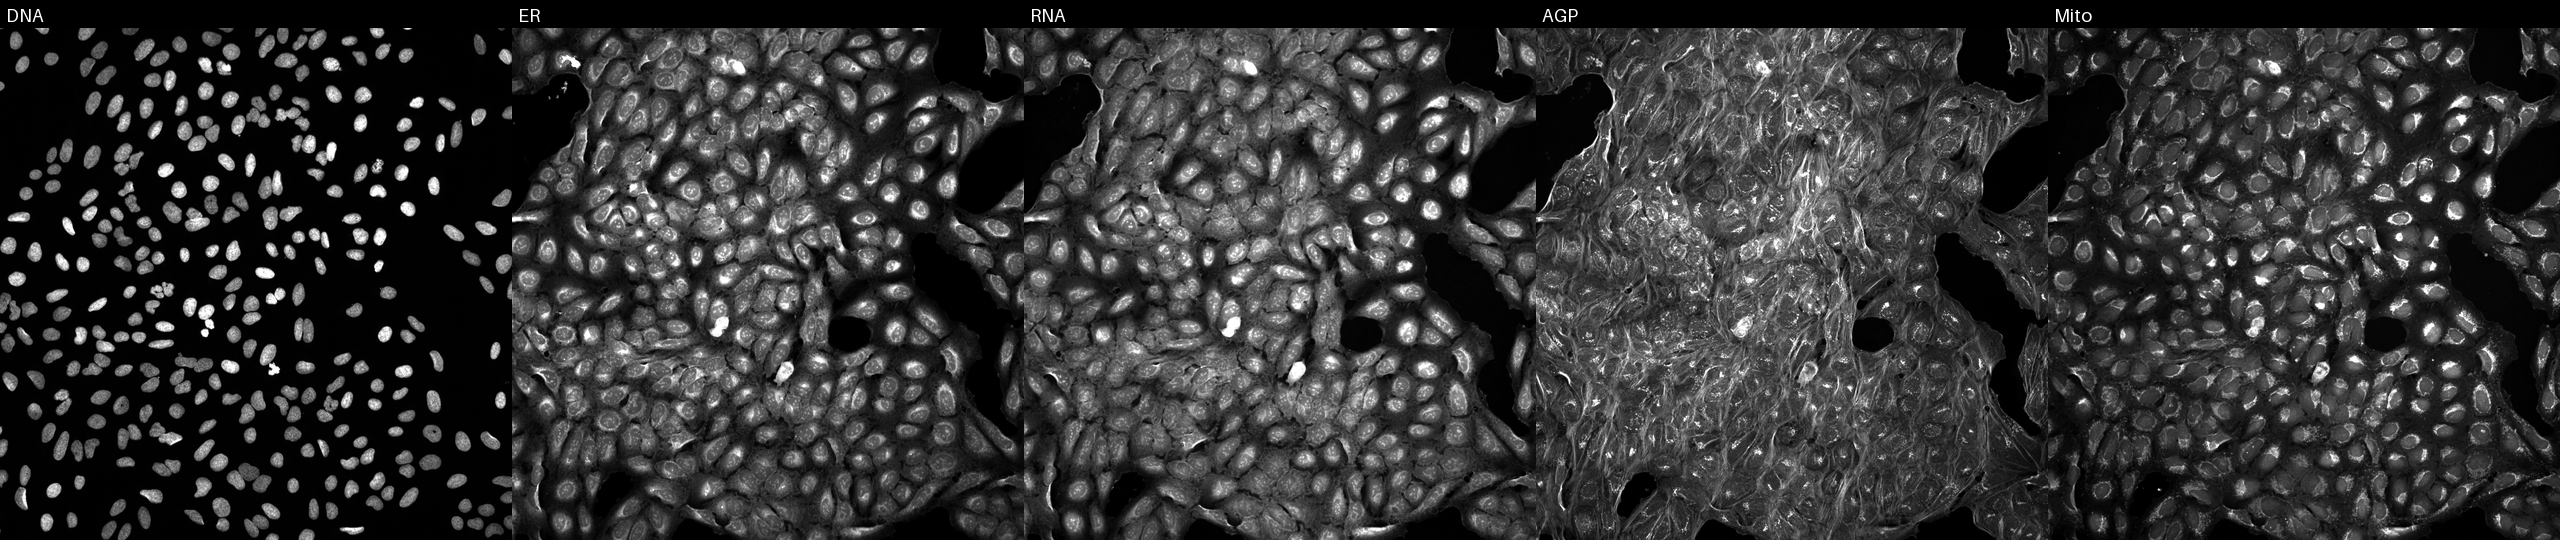
This image strip shows the five Cell Painting channels for a single field of U2OS cells treated with DMSO vehicle only (negative control). The five panels, left to right, show DNA, ER, RNA, AGP, and Mito.